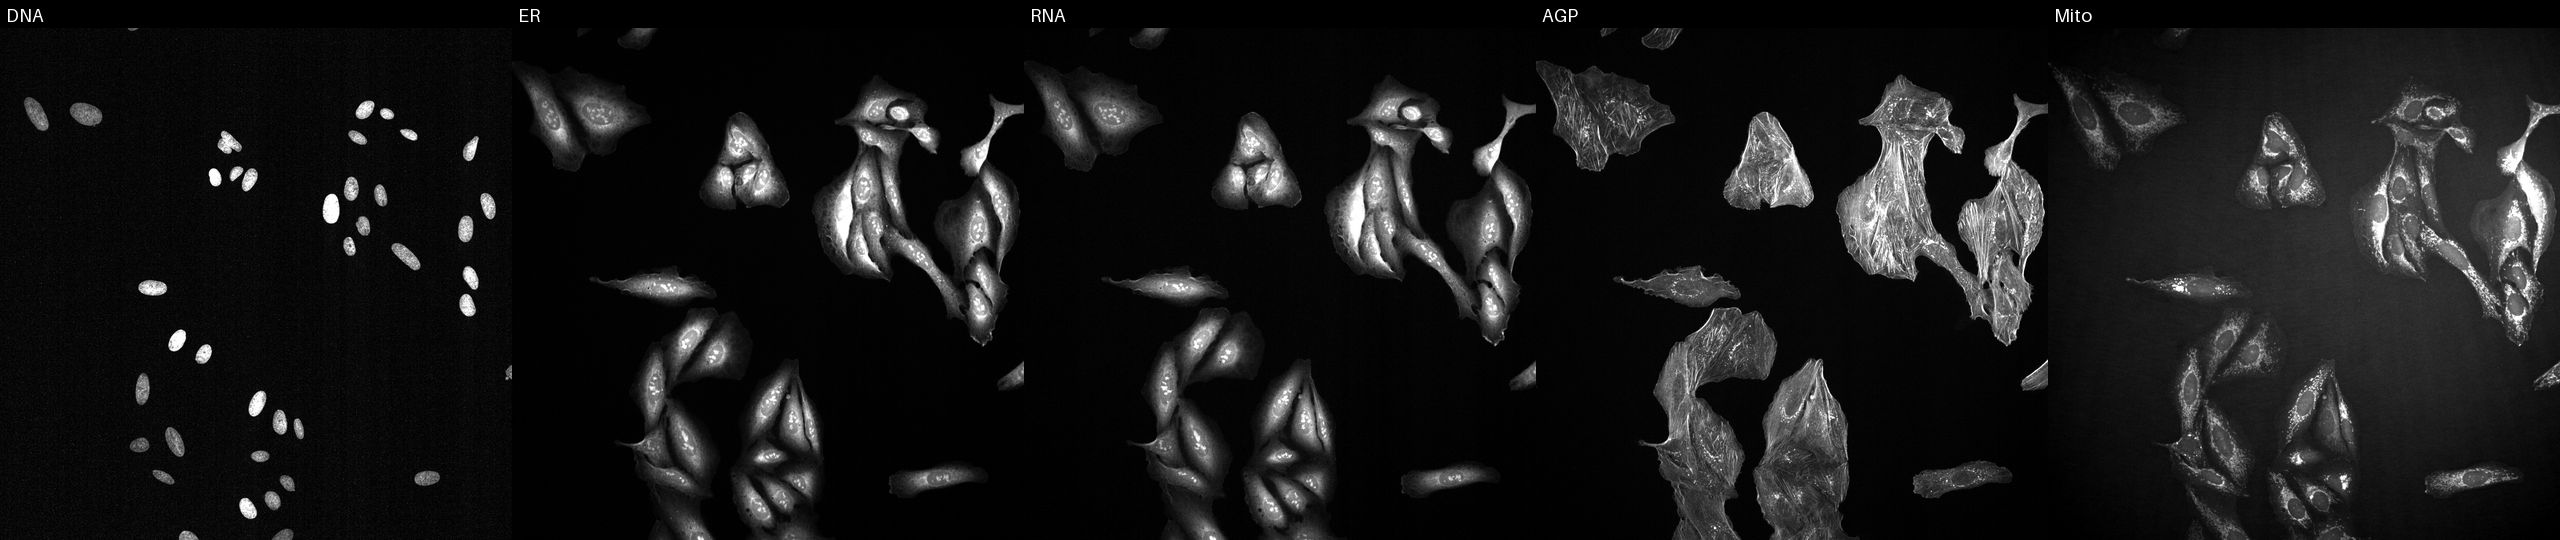
JUMP Cell Painting — TARGET2 plate. U2OS cells perturbed with a small-molecule compound (InChIKey RQVGFDBMONQTBC-UHFFFAOYSA-N) (JUMP id JCP2022_080150). From left to right: Hoechst 33342, concanavalin A, SYTO 14, phalloidin and WGA, MitoTracker.